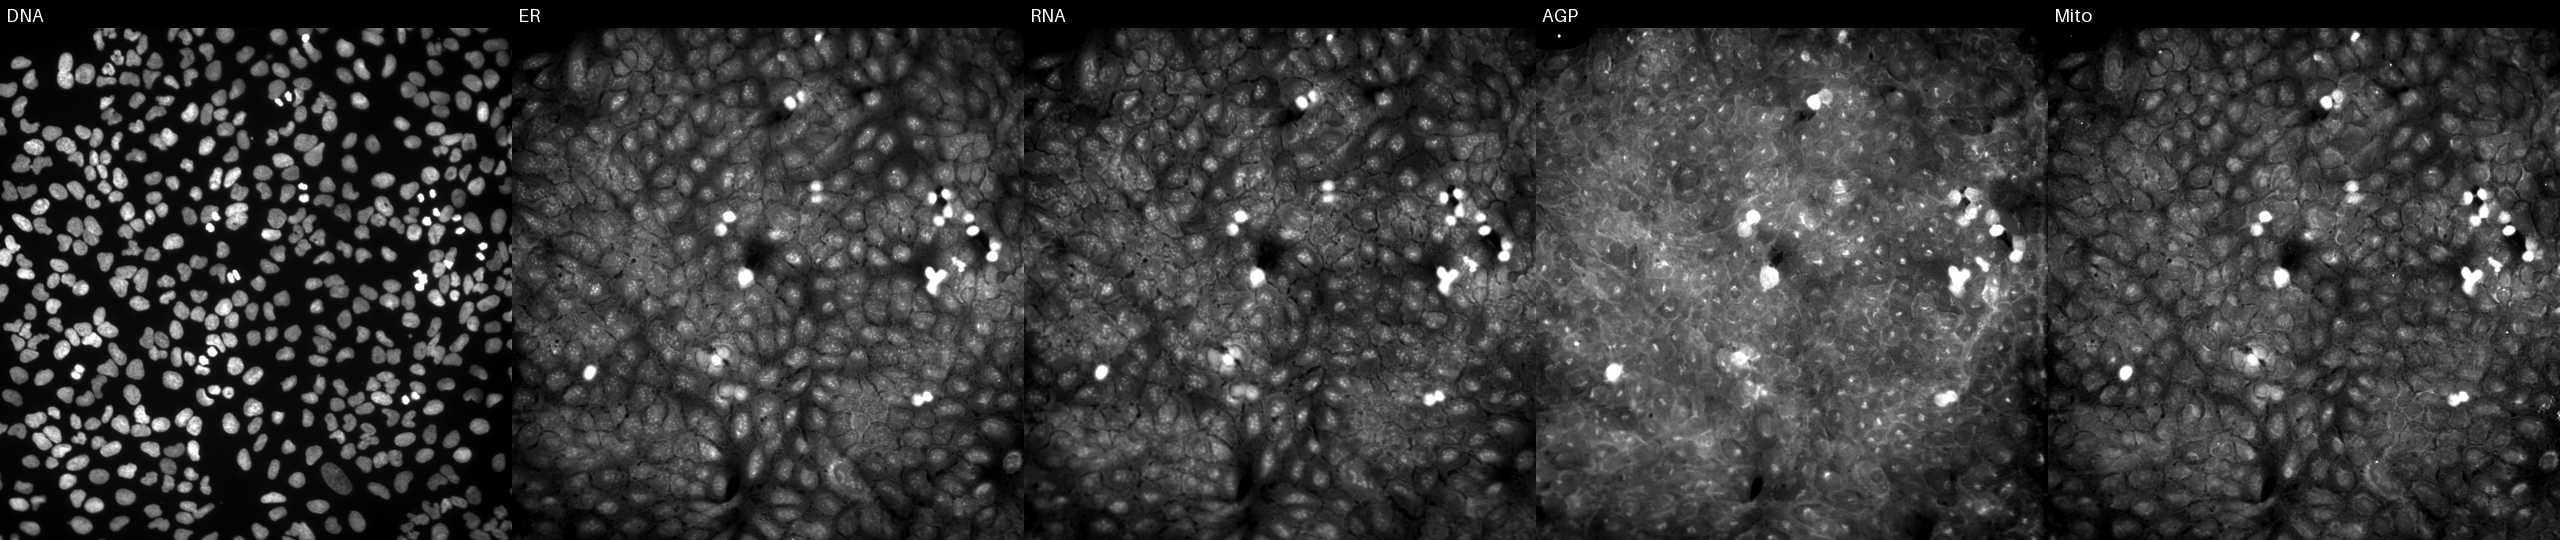
This image strip shows the five Cell Painting channels for a single field of U2OS cells exposed to DMSO alone as a negative control. Panels show, left to right, DNA (nuclei); ER (endoplasmic reticulum); RNA (nucleoli and cytoplasmic RNA); AGP (actin cytoskeleton, Golgi, and plasma membrane); Mito (mitochondria).